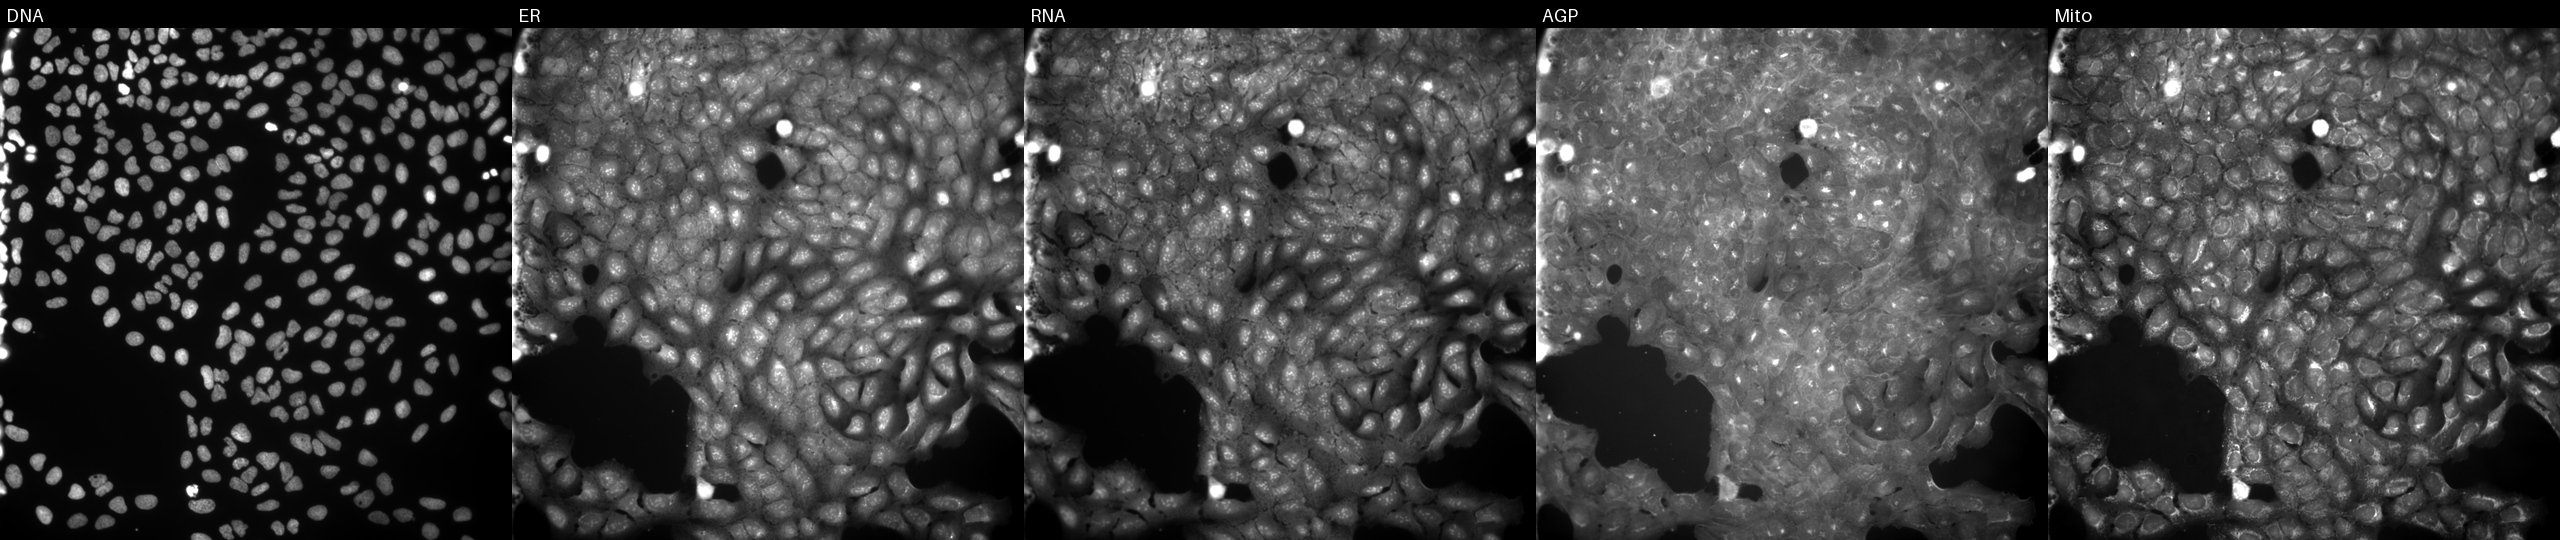
JUMP Cell Painting — COMPOUND plate. U2OS cells treated with a small-molecule compound (InChIKey HKBZSKZLNRAUBY-UHFFFAOYSA-N) [SMILES: CC(=O)Oc1ccc2c(c1)C(C)=CC(C)(C)N2C(C)=O]. Panels show, left to right, DNA (nuclei); ER (endoplasmic reticulum); RNA (nucleoli and cytoplasmic RNA); AGP (actin cytoskeleton, Golgi, and plasma membrane); Mito (mitochondria).